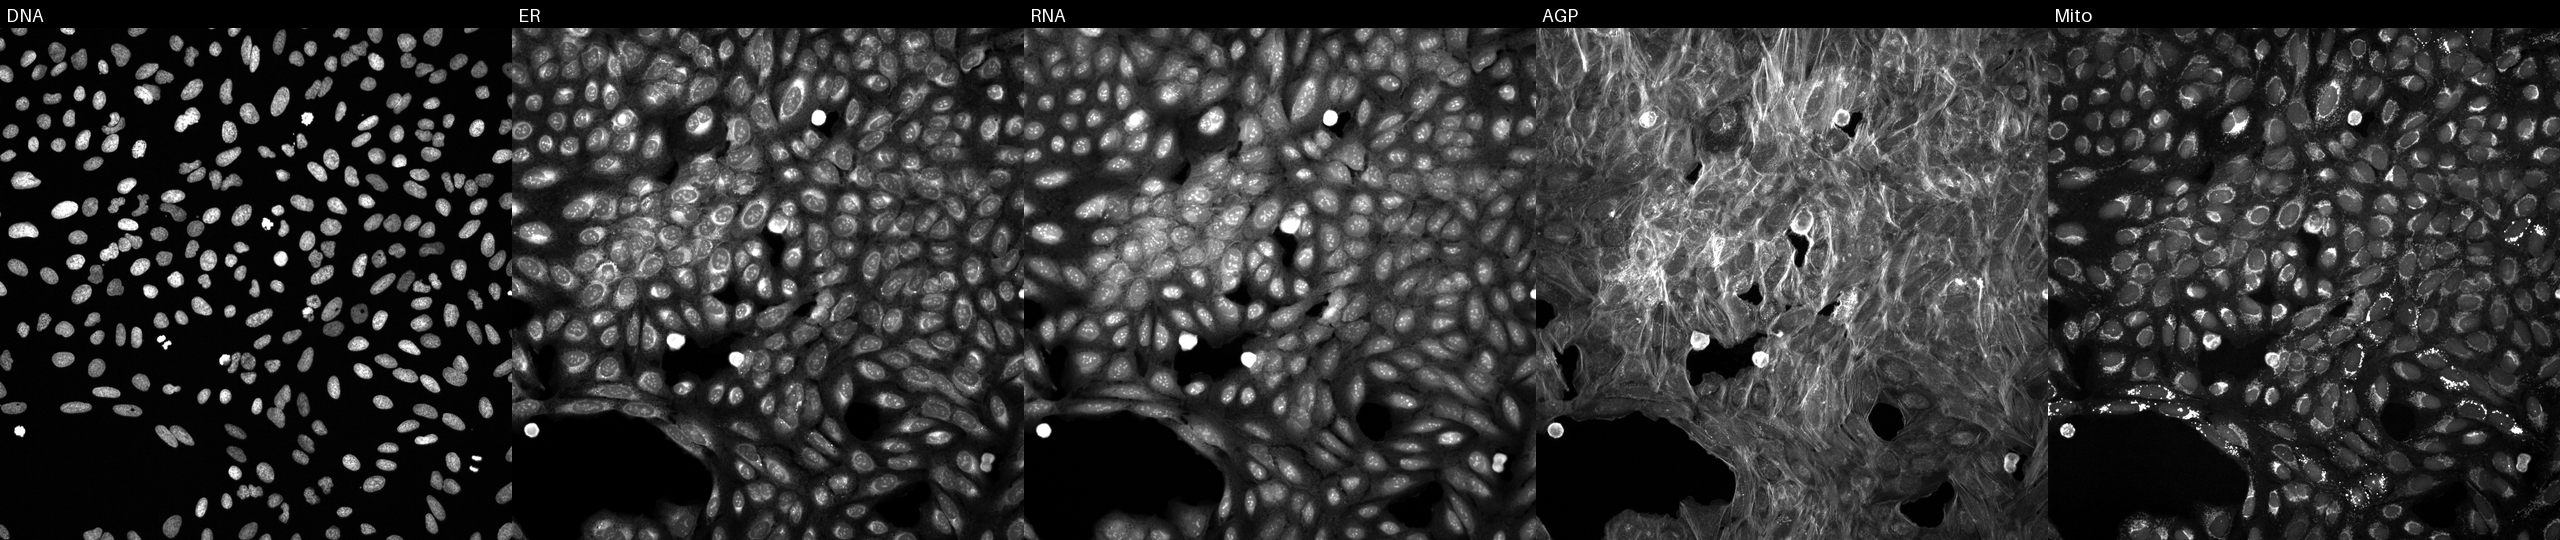
U2OS cells, Cell Painting assay, perturbed with a small-molecule compound [SMILES: Cc1ccc(OCc2nnc3sc(-c4cc(C)on4)nn23)cc1] (JUMP id JCP2022_000963). The five panels, left to right, show DNA, ER, RNA, AGP, and Mito. Each panel is percentile-stretched 16-bit fluorescence.